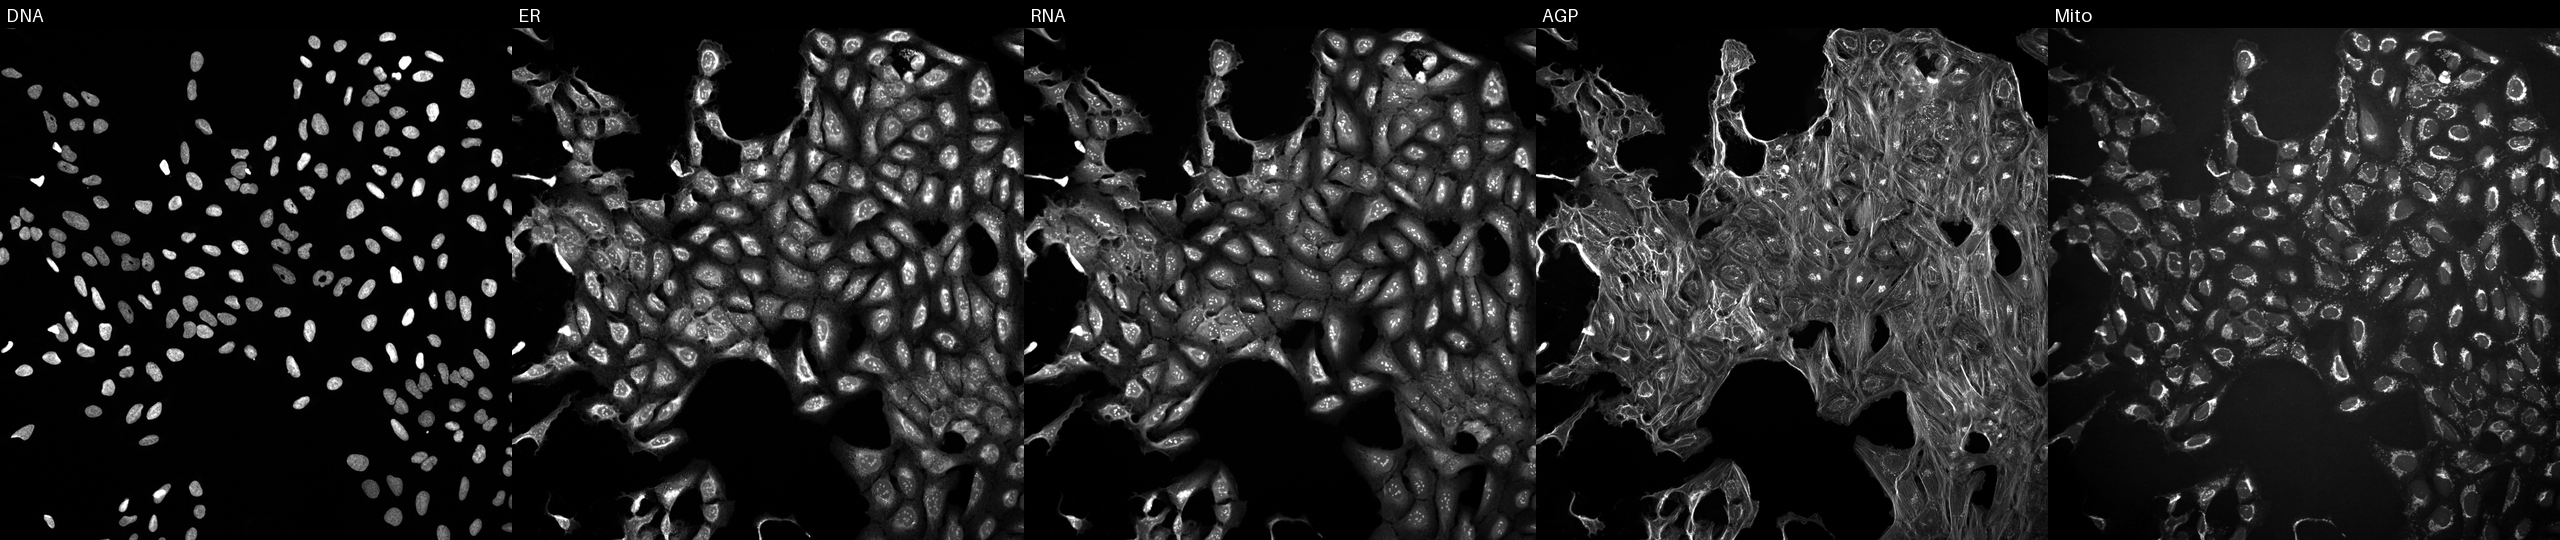
Five-channel Cell Painting image of U2OS cells exposed to a small-molecule compound (JUMP id JCP2022_007419). The five panels, left to right, show Hoechst 33342, concanavalin A, SYTO 14, phalloidin and WGA, MitoTracker.